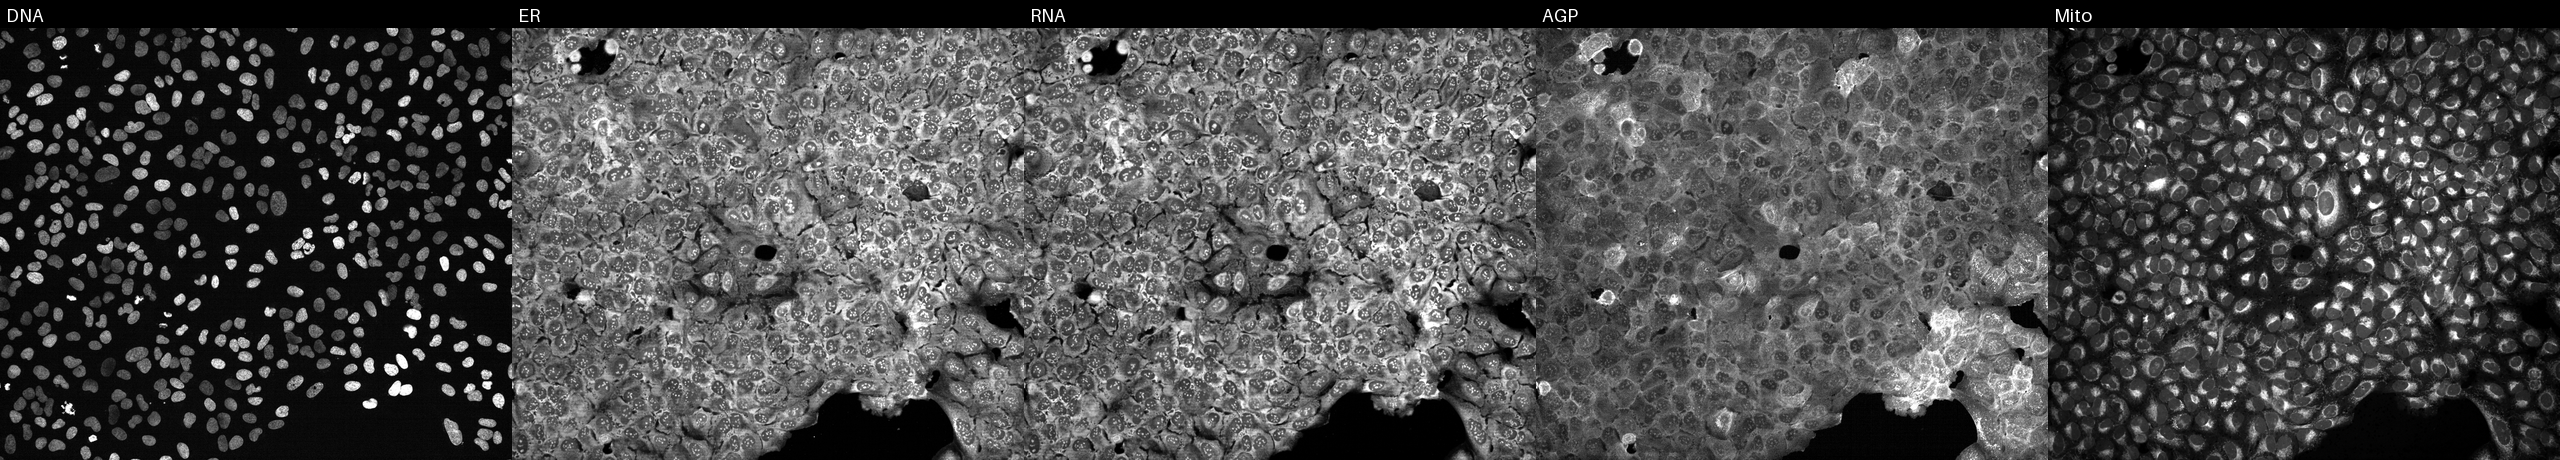
U2OS cells, Cell Painting assay, with MTFMT knocked out by CRISPR (JUMP id JCP2022_804307). The five panels, left to right, show Hoechst 33342, concanavalin A, SYTO 14, phalloidin and WGA, MitoTracker. Each panel is percentile-stretched 16-bit fluorescence.